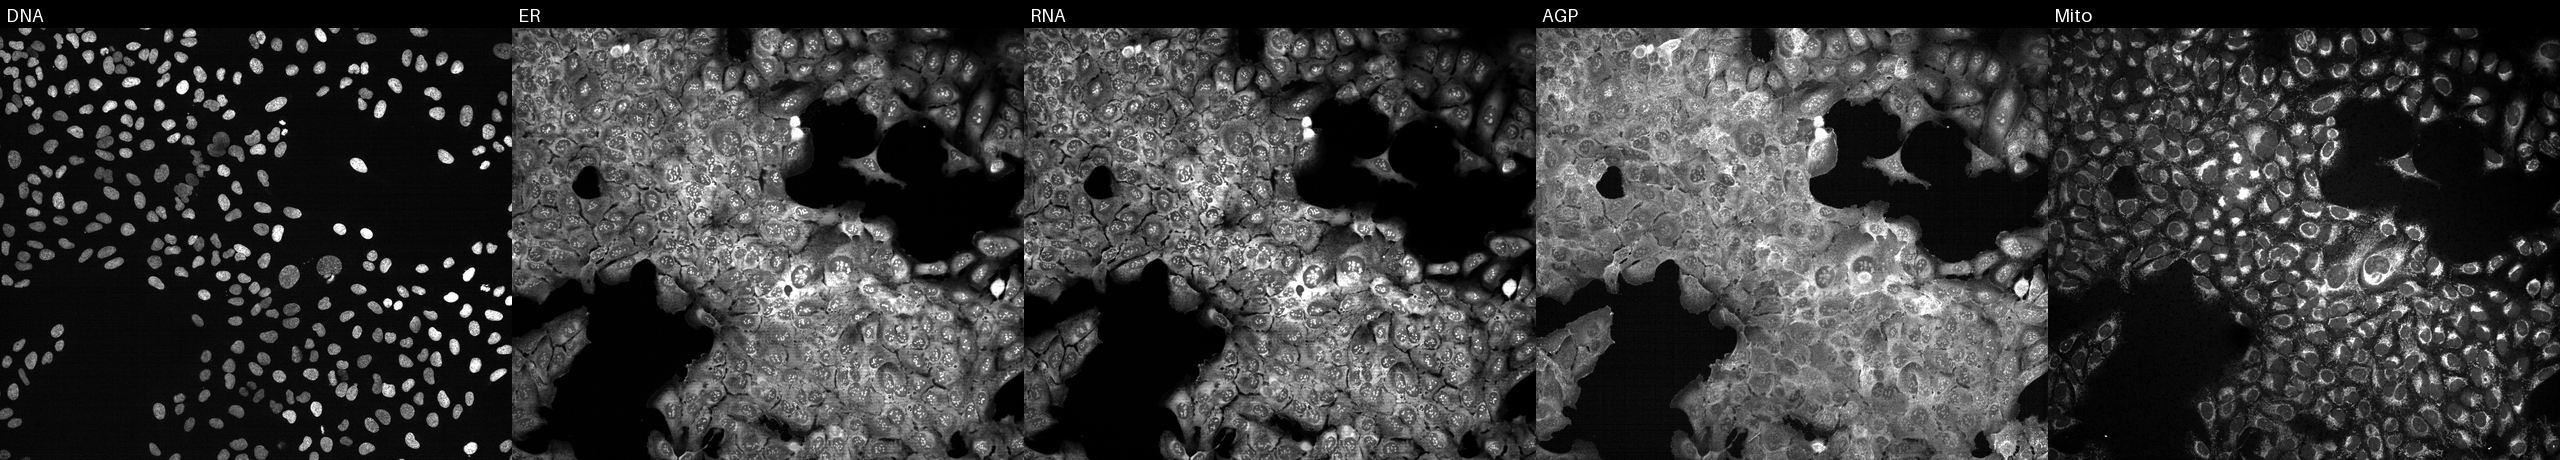
U2OS cells, Cell Painting assay, CRISPR-edited to disrupt UGT1A4 (JUMP id JCP2022_807520). The five panels, left to right, show DNA (nuclei); ER (endoplasmic reticulum); RNA (nucleoli and cytoplasmic RNA); AGP (actin cytoskeleton, Golgi, and plasma membrane); Mito (mitochondria). Each panel is percentile-stretched 16-bit fluorescence.